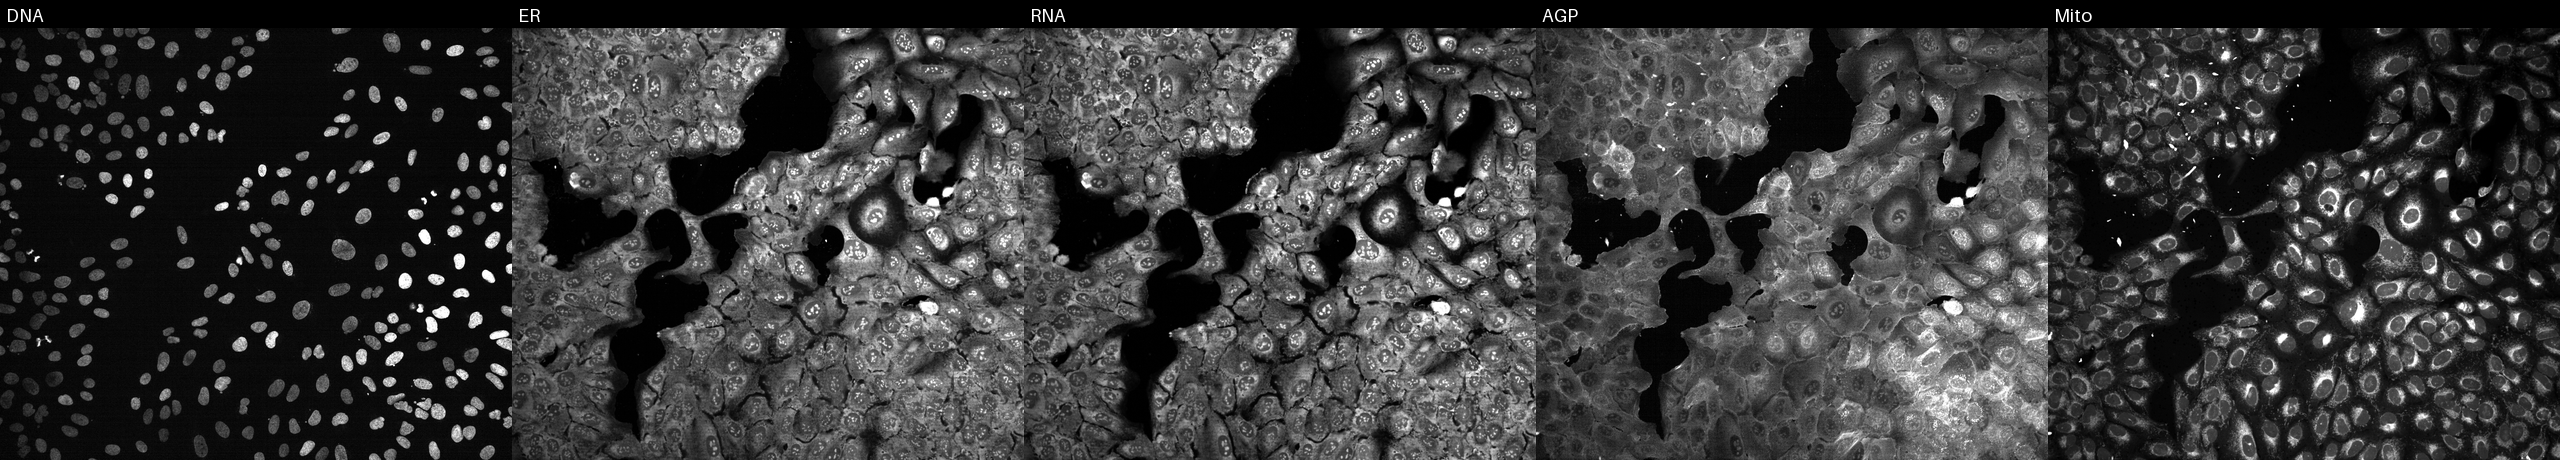
Five-channel Cell Painting image of U2OS cells CRISPR-edited to disrupt SPATA5L1 (JUMP id JCP2022_806729). From left to right: Hoechst 33342, concanavalin A, SYTO 14, phalloidin and WGA, MitoTracker. Source 13, plate CP-CC9-R2-01, well A16.